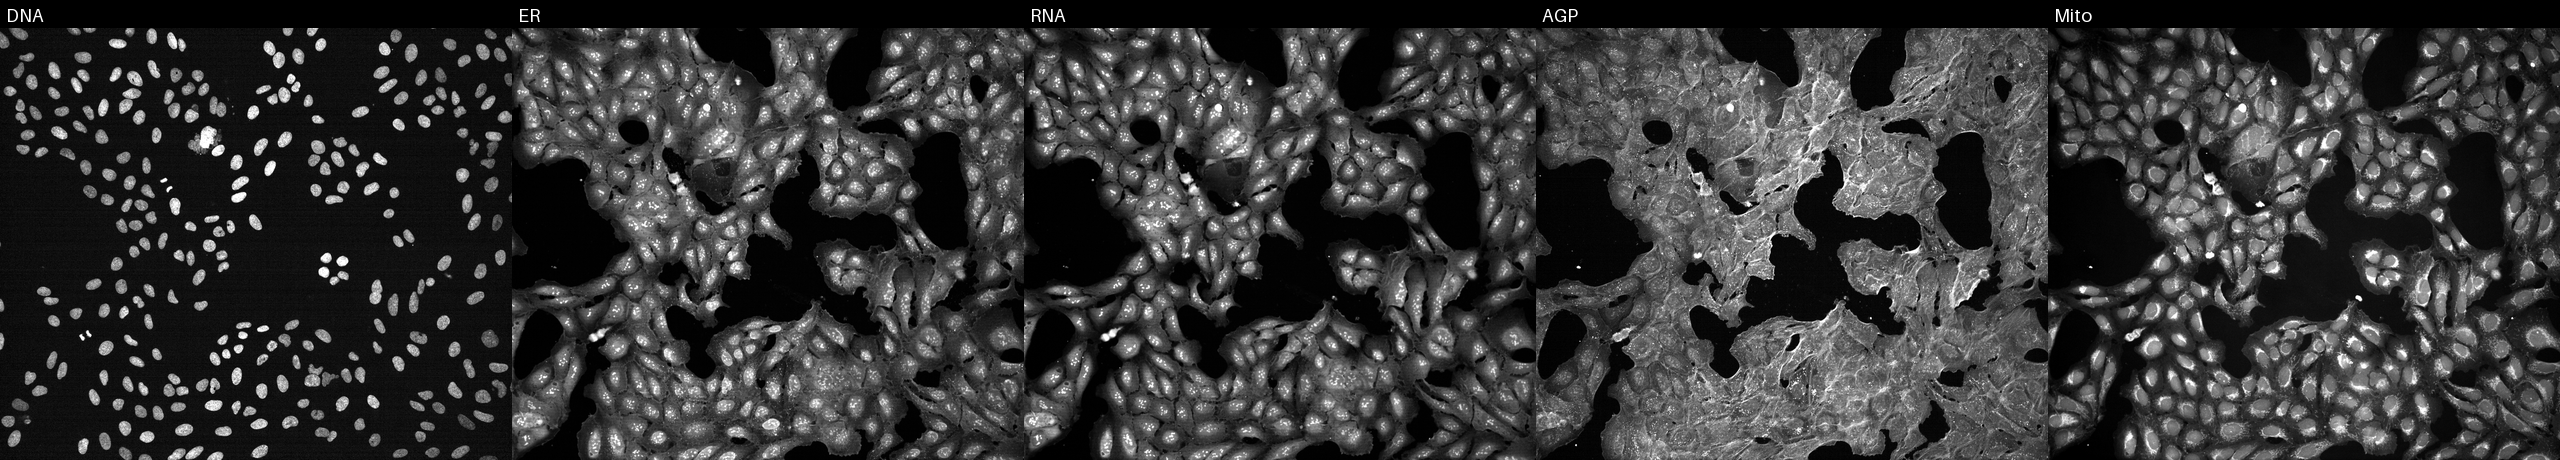
From left to right: DNA, ER, RNA, AGP, and Mito. U2OS osteosarcoma cells perturbed with a small-molecule compound (InChIKey VFSVKVQMZDJFQX-UHFFFAOYSA-N). Cell Painting assay, JUMP-CP dataset.